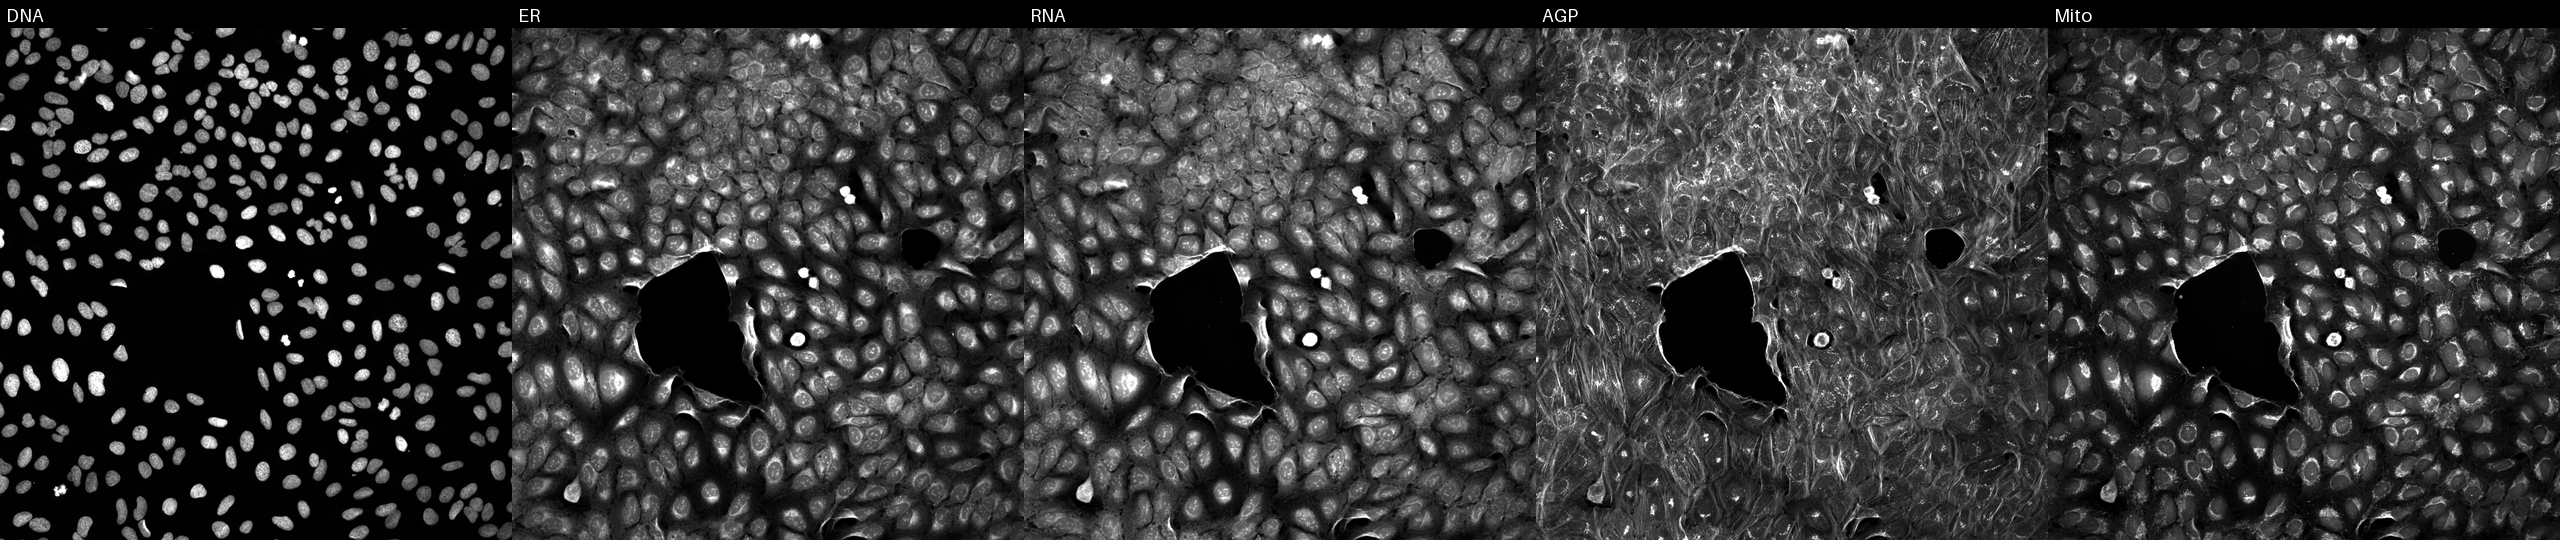
The five panels, left to right, show DNA, ER, RNA, AGP, and Mito. U2OS osteosarcoma cells perturbed with a small-molecule compound (InChIKey ICDMLAQPOAVWNH-UHFFFAOYSA-N). Cell Painting assay, JUMP-CP dataset.